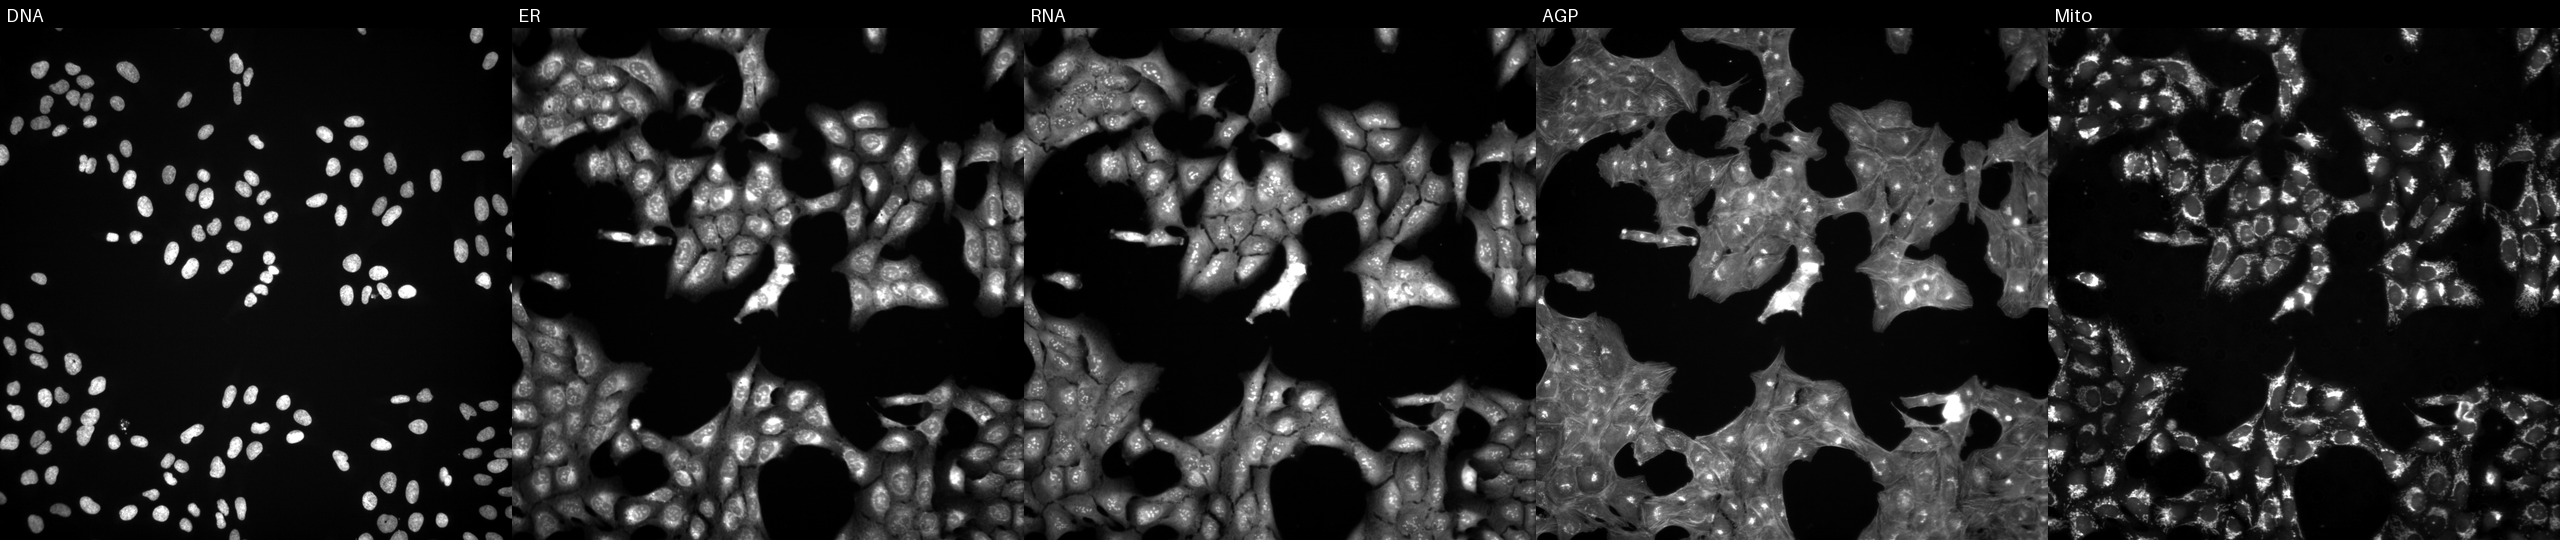
This image strip shows the five Cell Painting channels for a single field of U2OS cells treated with a small-molecule compound (InChIKey MFDFERRIHVXMIY-UHFFFAOYSA-N). Panels show, left to right, DNA, ER, RNA, AGP, and Mito. Source 3, plate JCPQC051, well G23.